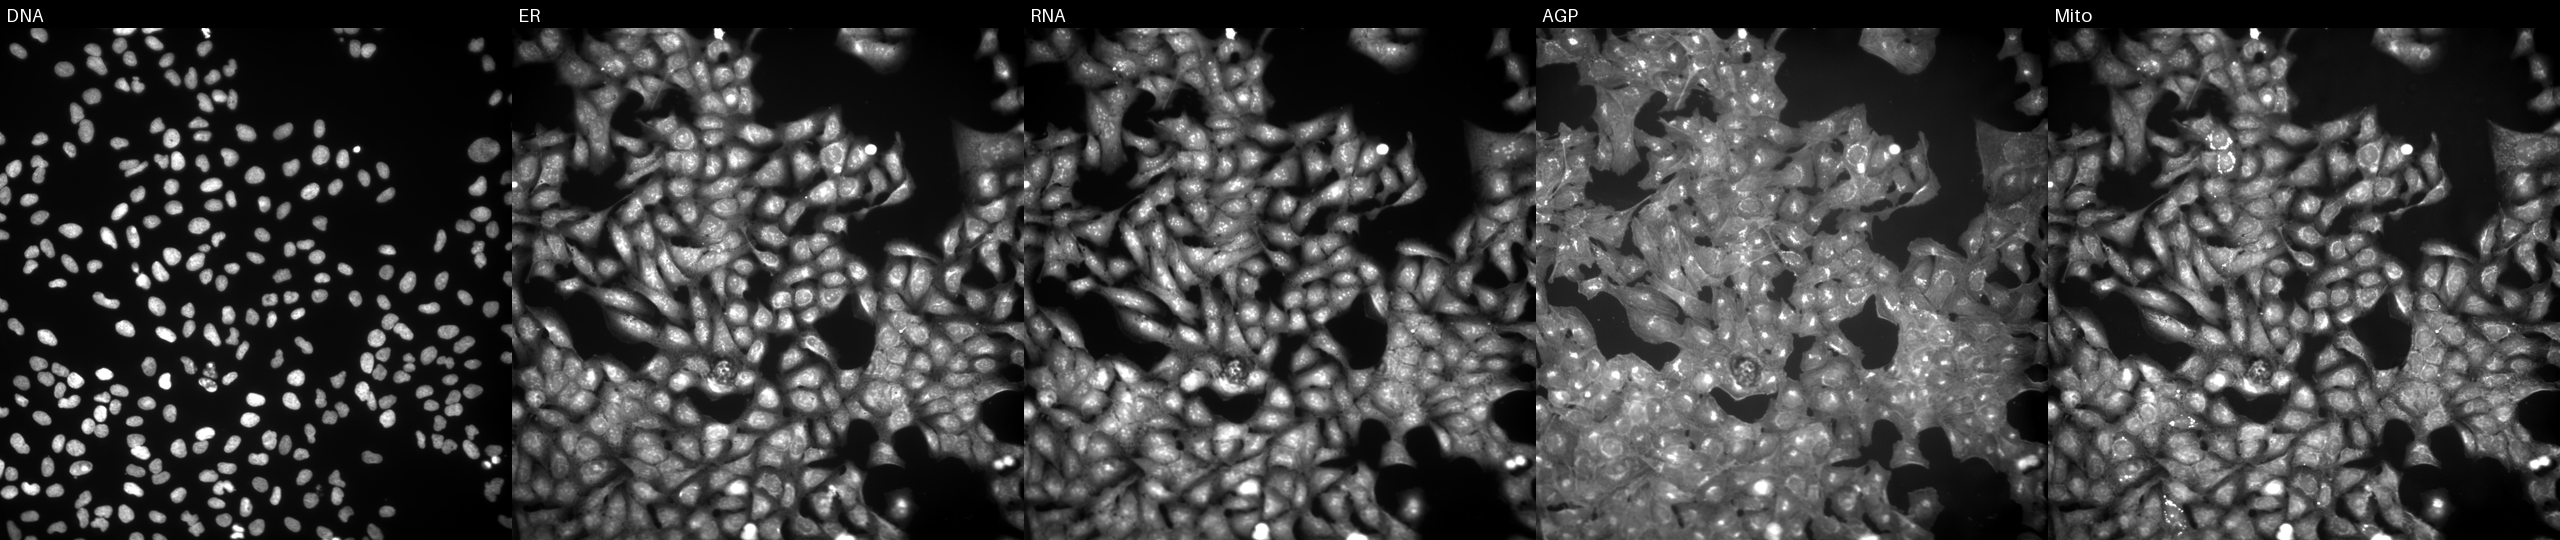
Channels (left→right): Hoechst 33342, concanavalin A, SYTO 14, phalloidin and WGA, MitoTracker. U2OS osteosarcoma cells exposed to the positive-control compound NVS-PAK1-1 (JUMP id JCP2022_064022). Cell Painting assay, JUMP-CP dataset. Source 9, plate GR00003382, well AD24.